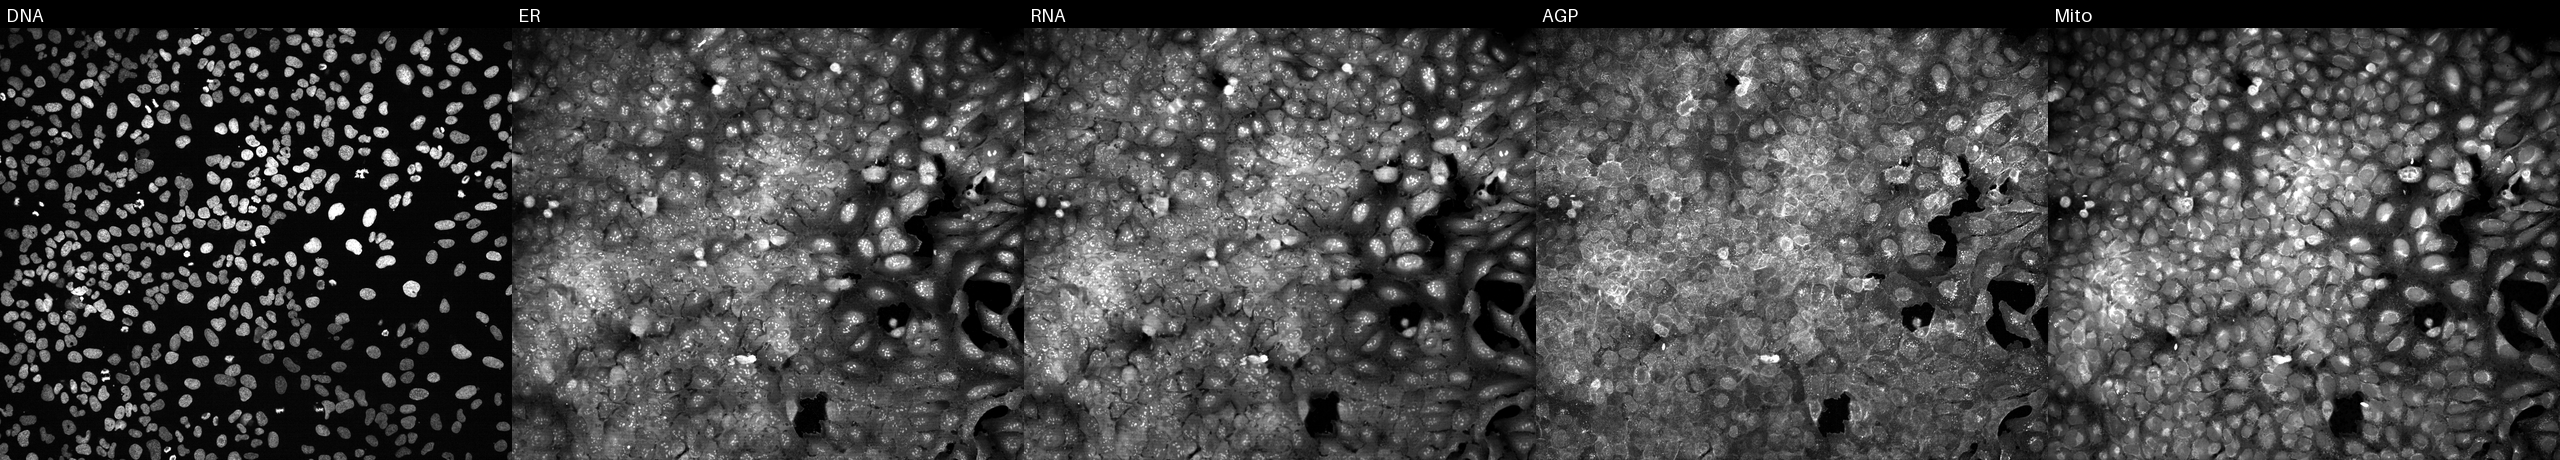
Panels show, left to right, DNA (nuclei); ER (endoplasmic reticulum); RNA (nucleoli and cytoplasmic RNA); AGP (actin cytoskeleton, Golgi, and plasma membrane); Mito (mitochondria). U2OS osteosarcoma cells following CRISPR knockout of AKAP14. Cell Painting assay, JUMP-CP dataset.